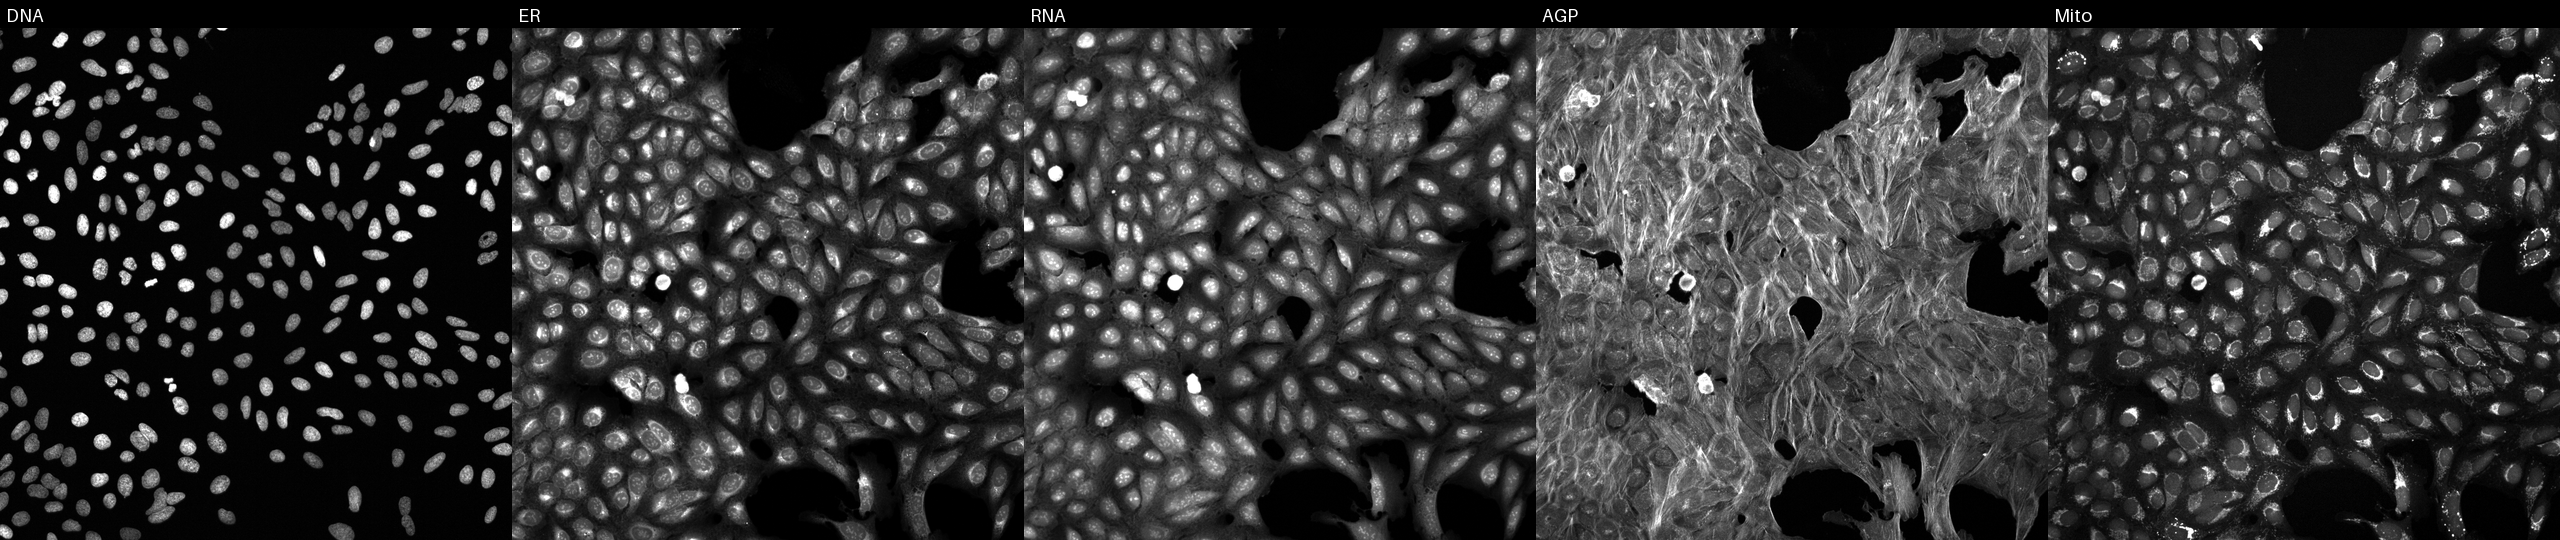
This image strip shows the five Cell Painting channels for a single field of U2OS cells perturbed with a small-molecule compound. Panels show, left to right, DNA, ER, RNA, AGP, and Mito. Source 6, plate 110000293093, well F04.